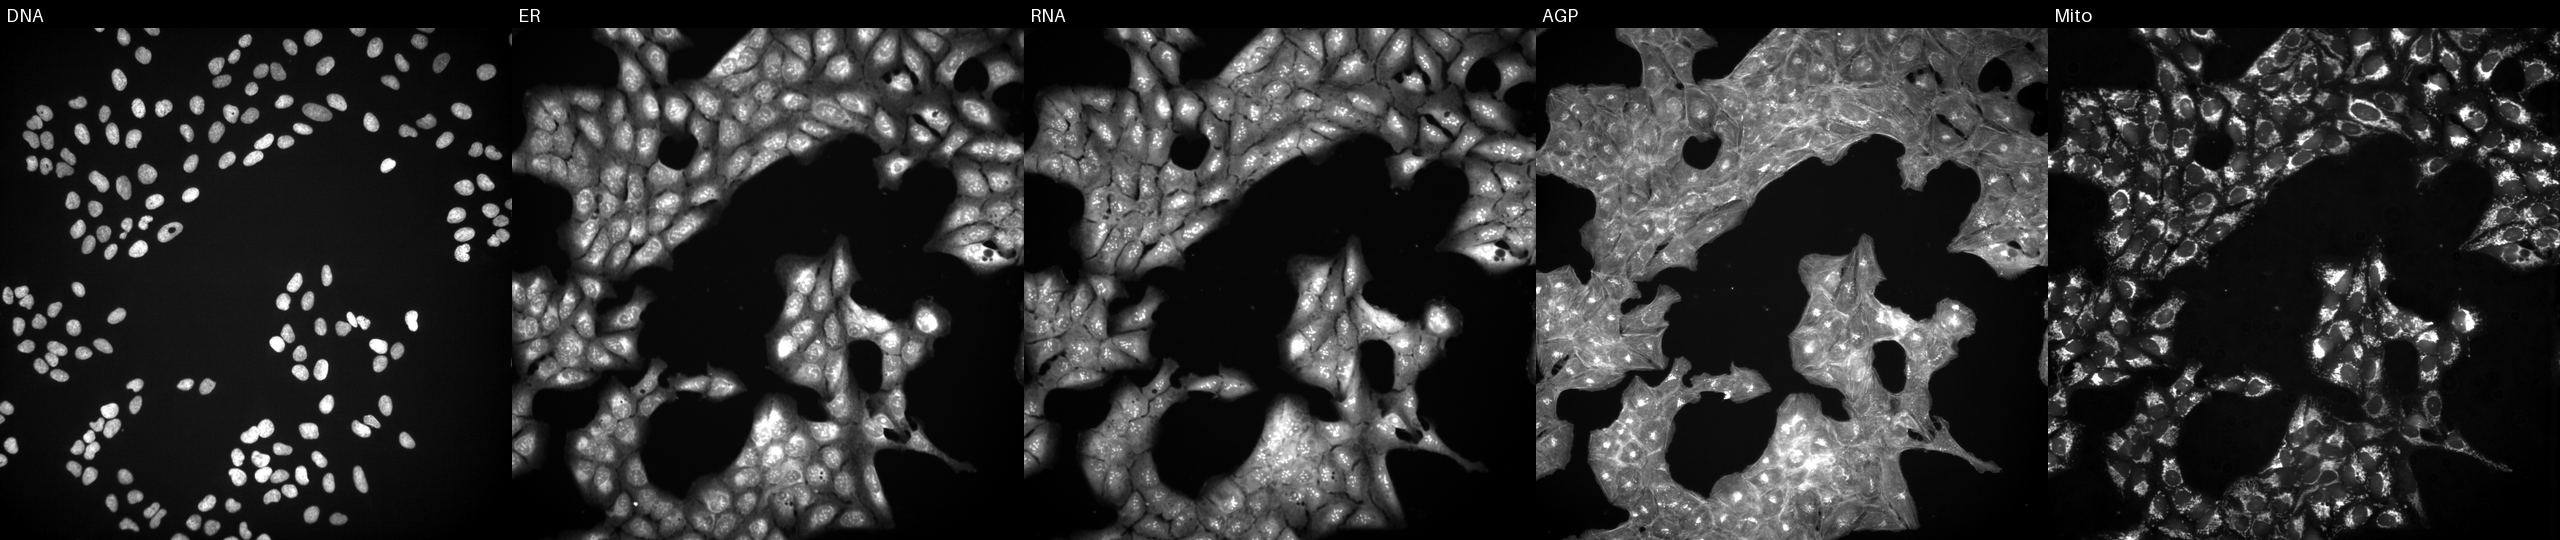
High-content fluorescence microscopy (Cell Painting). Cell line: U2OS. Perturbation: exposed to a small-molecule compound. From left to right: Hoechst 33342, concanavalin A, SYTO 14, phalloidin and WGA, MitoTracker. Source 3, plate JCPQC051, well M12.